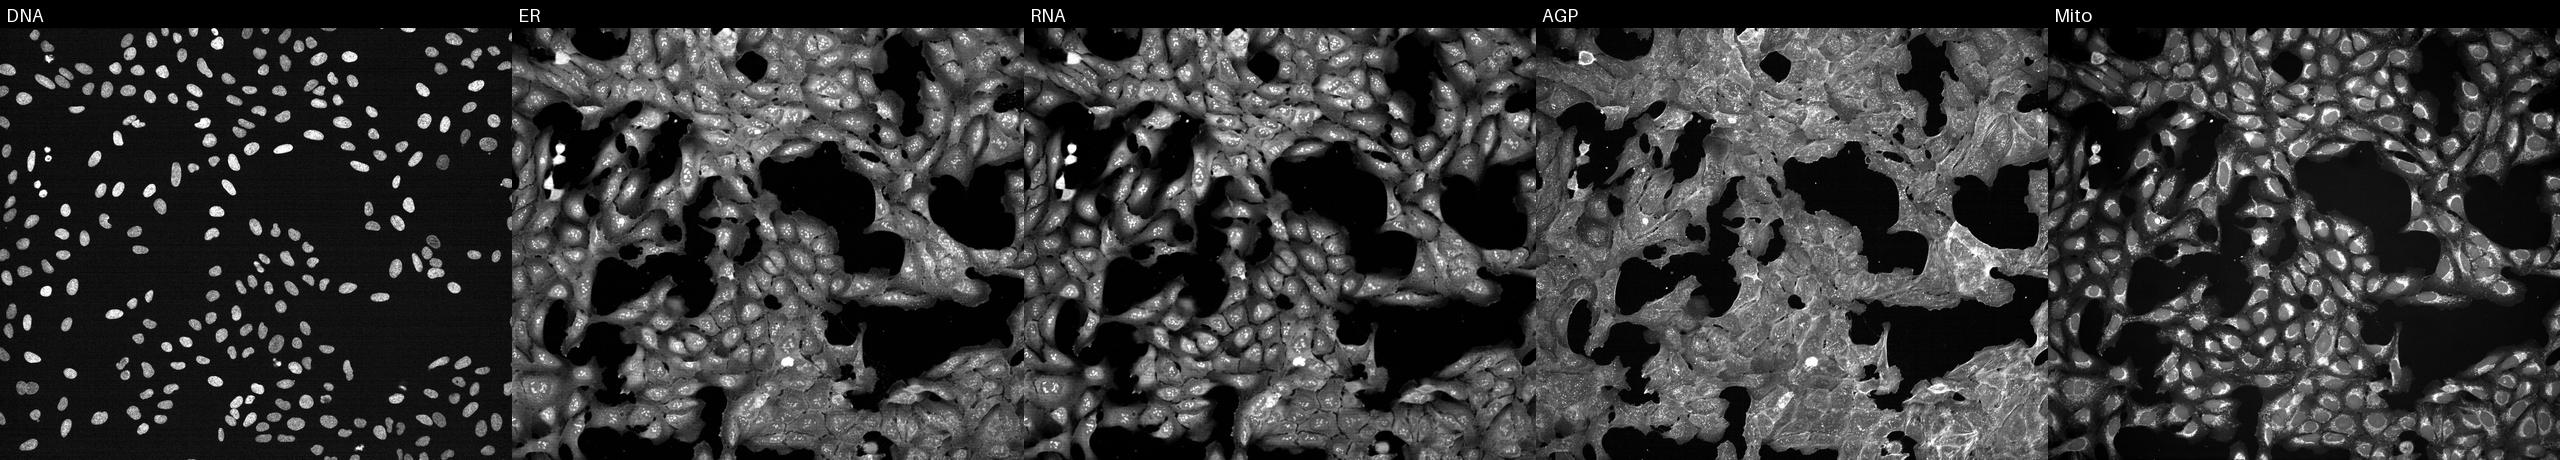
This image strip shows the five Cell Painting channels for a single field of U2OS cells perturbed with a small-molecule compound (InChIKey VUIRVWPJNKZOSS-UHFFFAOYSA-N) (JUMP id JCP2022_096342). The five panels, left to right, show Hoechst 33342, concanavalin A, SYTO 14, phalloidin and WGA, MitoTracker.